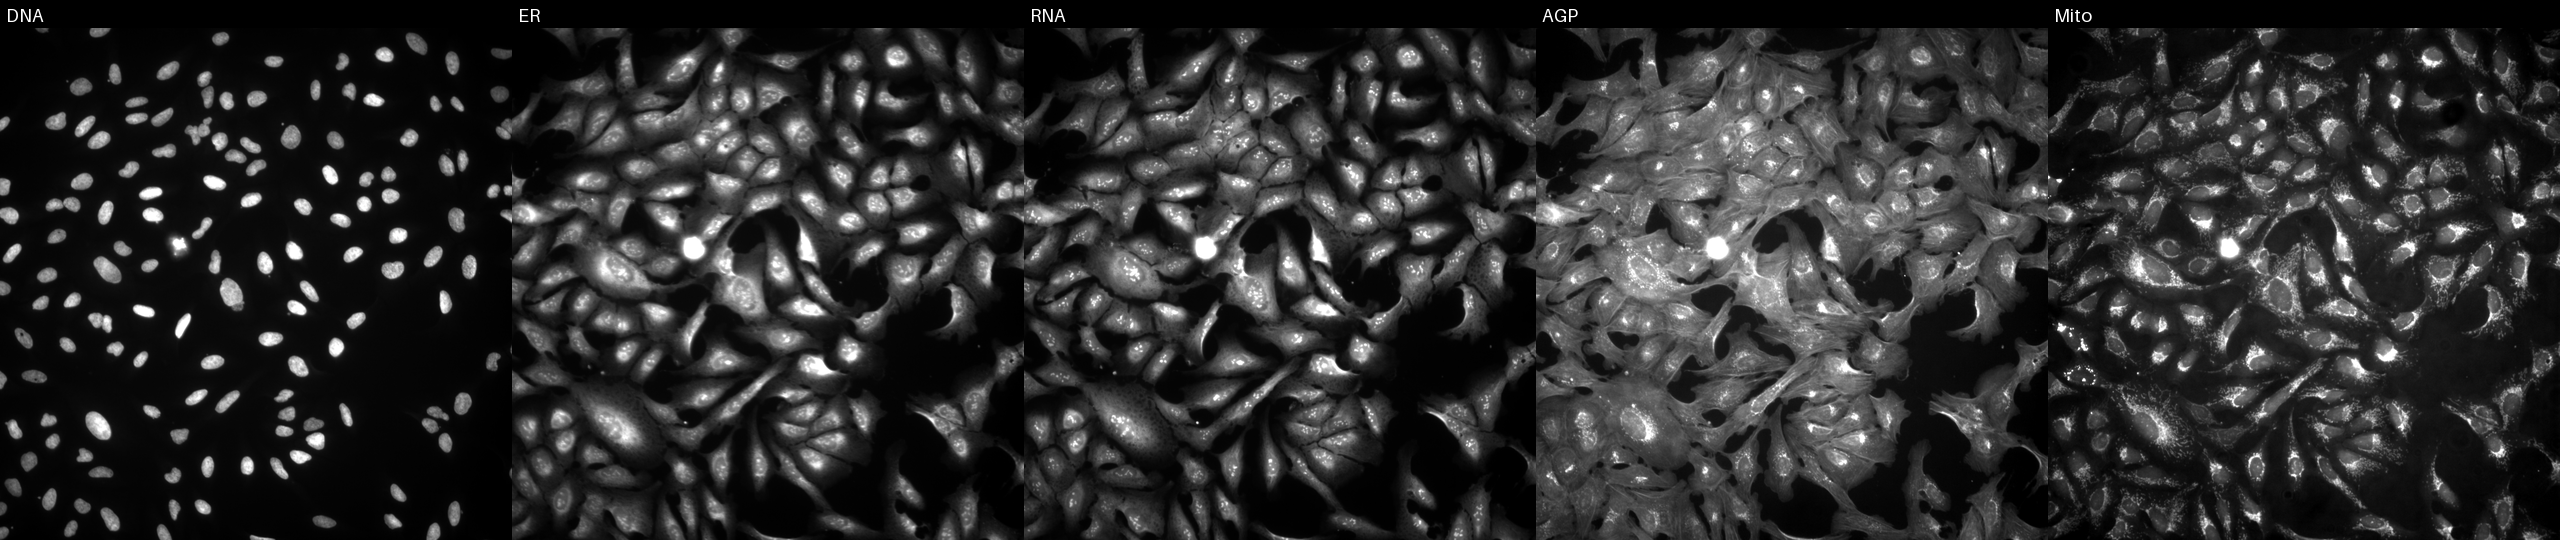
Channels (left→right): DNA (nuclei); ER (endoplasmic reticulum); RNA (nucleoli and cytoplasmic RNA); AGP (actin cytoskeleton, Golgi, and plasma membrane); Mito (mitochondria). U2OS osteosarcoma cells transduced with an ORF construct for SLC35F6 (JUMP id JCP2022_903284). Cell Painting assay, JUMP-CP dataset.